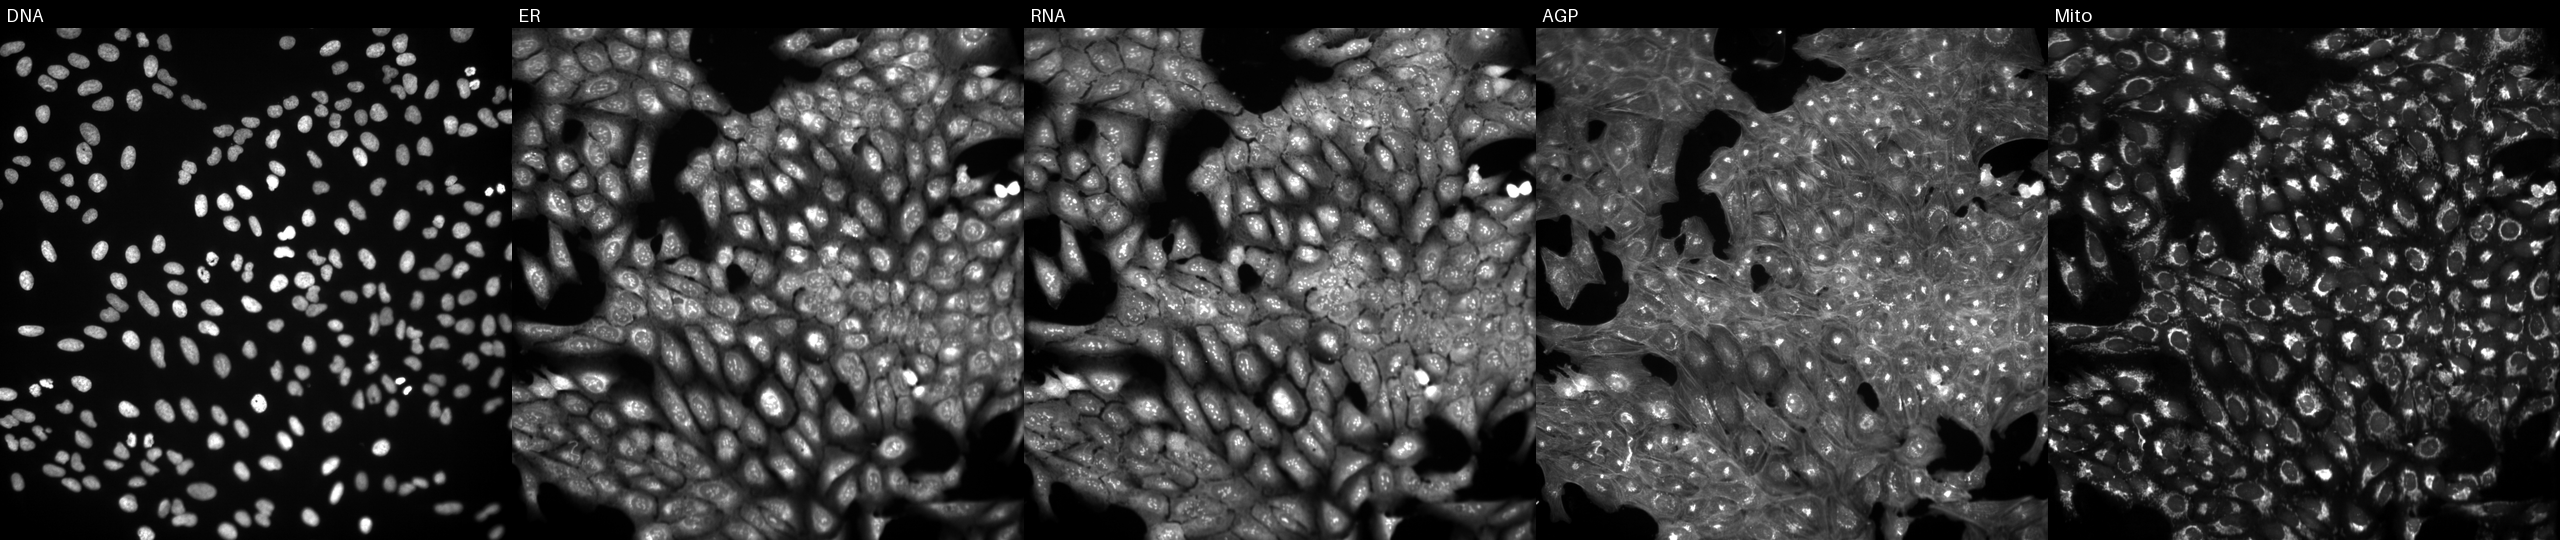
Channels (left→right): DNA (nuclei); ER (endoplasmic reticulum); RNA (nucleoli and cytoplasmic RNA); AGP (actin cytoskeleton, Golgi, and plasma membrane); Mito (mitochondria). U2OS osteosarcoma cells perturbed with a small-molecule compound (InChIKey PYALAXHKHQSBRV-UHFFFAOYSA-N). Cell Painting assay, JUMP-CP dataset.